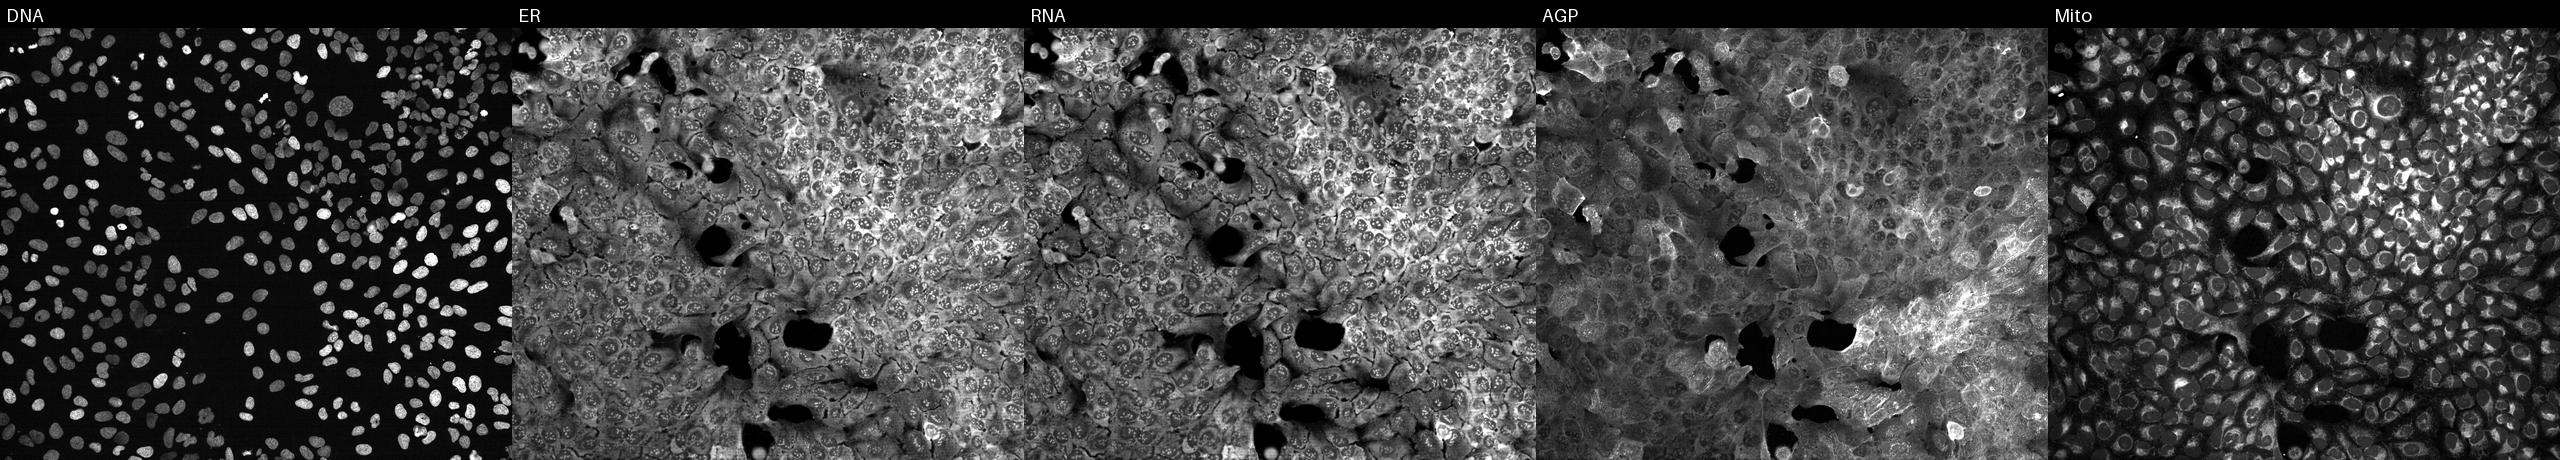
Channels (left→right): Hoechst 33342, concanavalin A, SYTO 14, phalloidin and WGA, MitoTracker. U2OS osteosarcoma cells CRISPR-edited to disrupt IL11 (JUMP id JCP2022_803363). Cell Painting assay, JUMP-CP dataset.